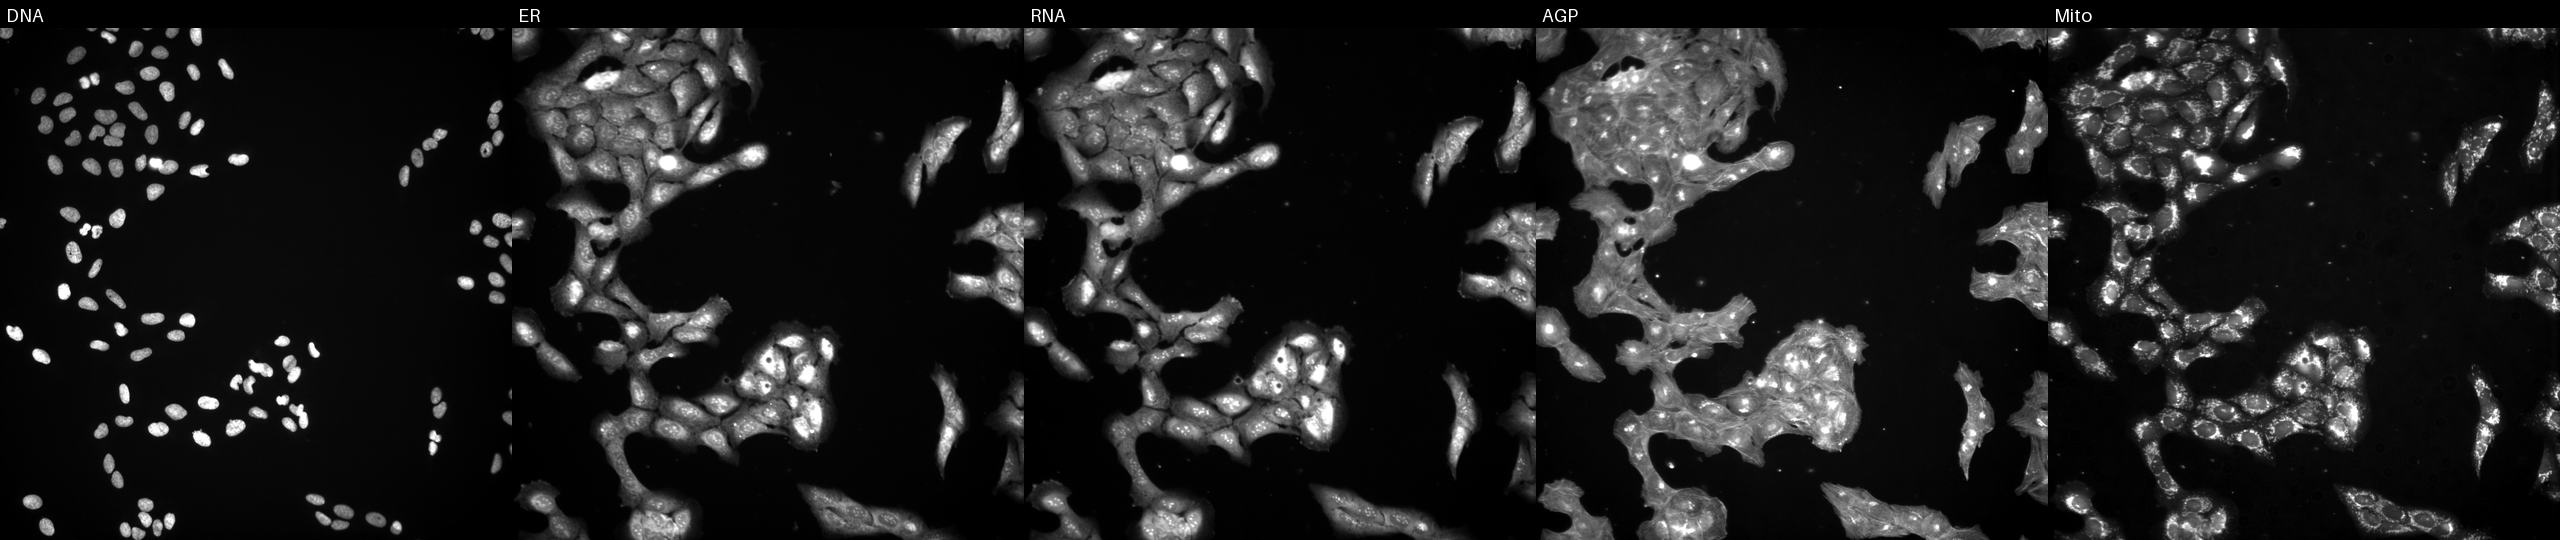
JUMP Cell Painting — TARGET2 plate. U2OS cells perturbed with a small-molecule compound (InChIKey PMATZTZNYRCHOR-UHFFFAOYSA-N). From left to right: DNA, ER, RNA, AGP, and Mito.